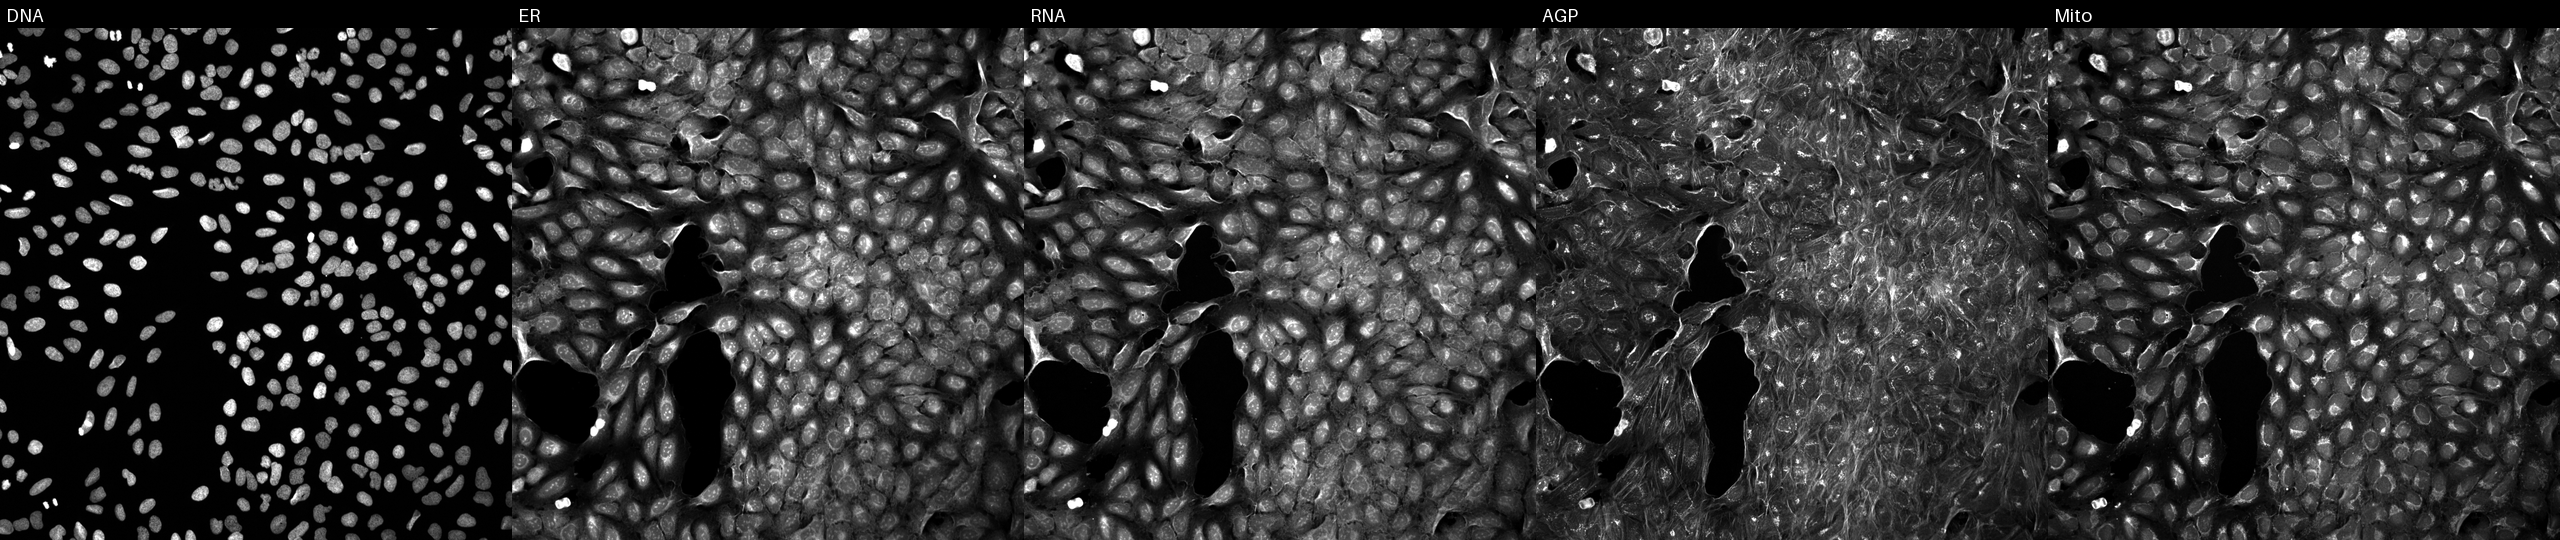
This image strip shows the five Cell Painting channels for a single field of U2OS cells perturbed with a small-molecule compound (InChIKey QRRYPCUFYFFRNR-UHFFFAOYSA-N). Channels (left→right): DNA (nuclei); ER (endoplasmic reticulum); RNA (nucleoli and cytoplasmic RNA); AGP (actin cytoskeleton, Golgi, and plasma membrane); Mito (mitochondria). Source 5, plate APTJUM106, well M19.